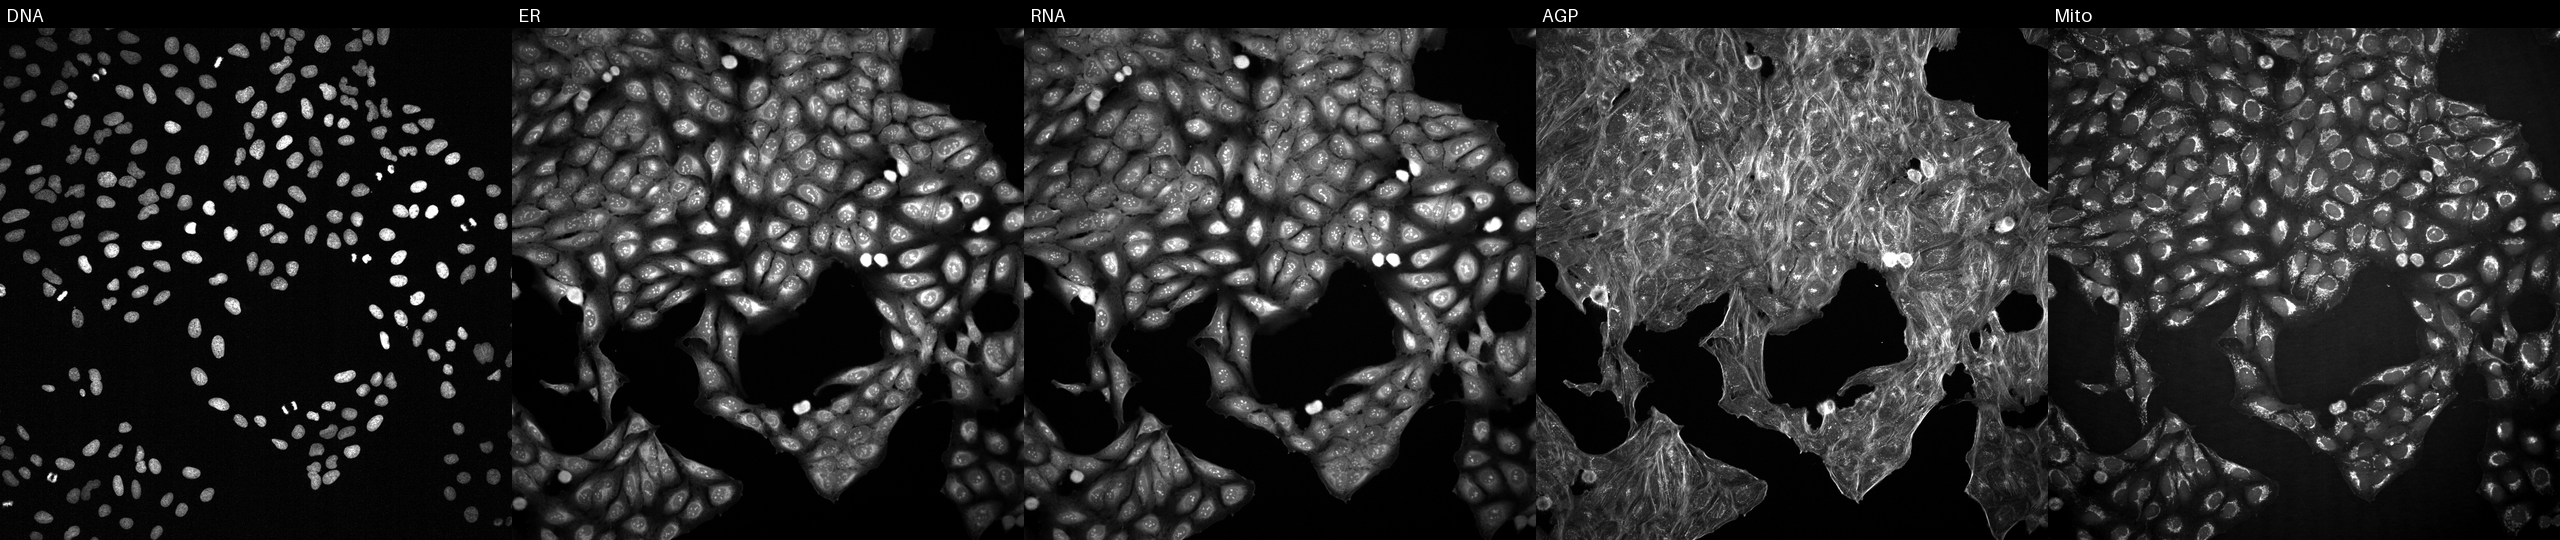
This image strip shows the five Cell Painting channels for a single field of U2OS cells exposed to DMSO alone as a negative control (JUMP id JCP2022_033924). Panels show, left to right, Hoechst 33342, concanavalin A, SYTO 14, phalloidin and WGA, MitoTracker.